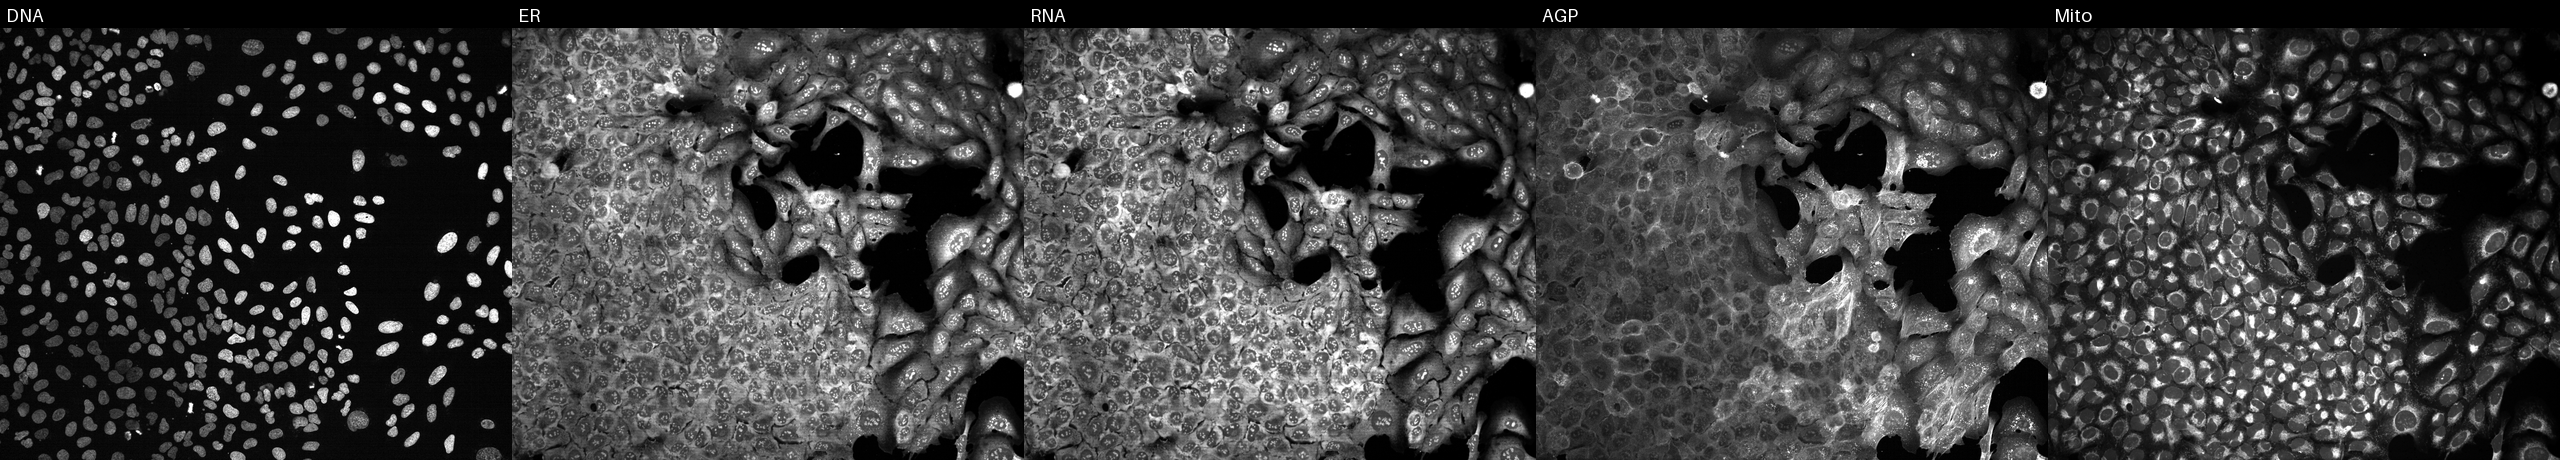
High-content fluorescence microscopy (Cell Painting). Cell line: U2OS. Perturbation: with UQCRC1 knocked out by CRISPR (JUMP id JCP2022_807556). Panels show, left to right, DNA (nuclei); ER (endoplasmic reticulum); RNA (nucleoli and cytoplasmic RNA); AGP (actin cytoskeleton, Golgi, and plasma membrane); Mito (mitochondria). Source 13, plate CP-CC9-R6-19, well O05.